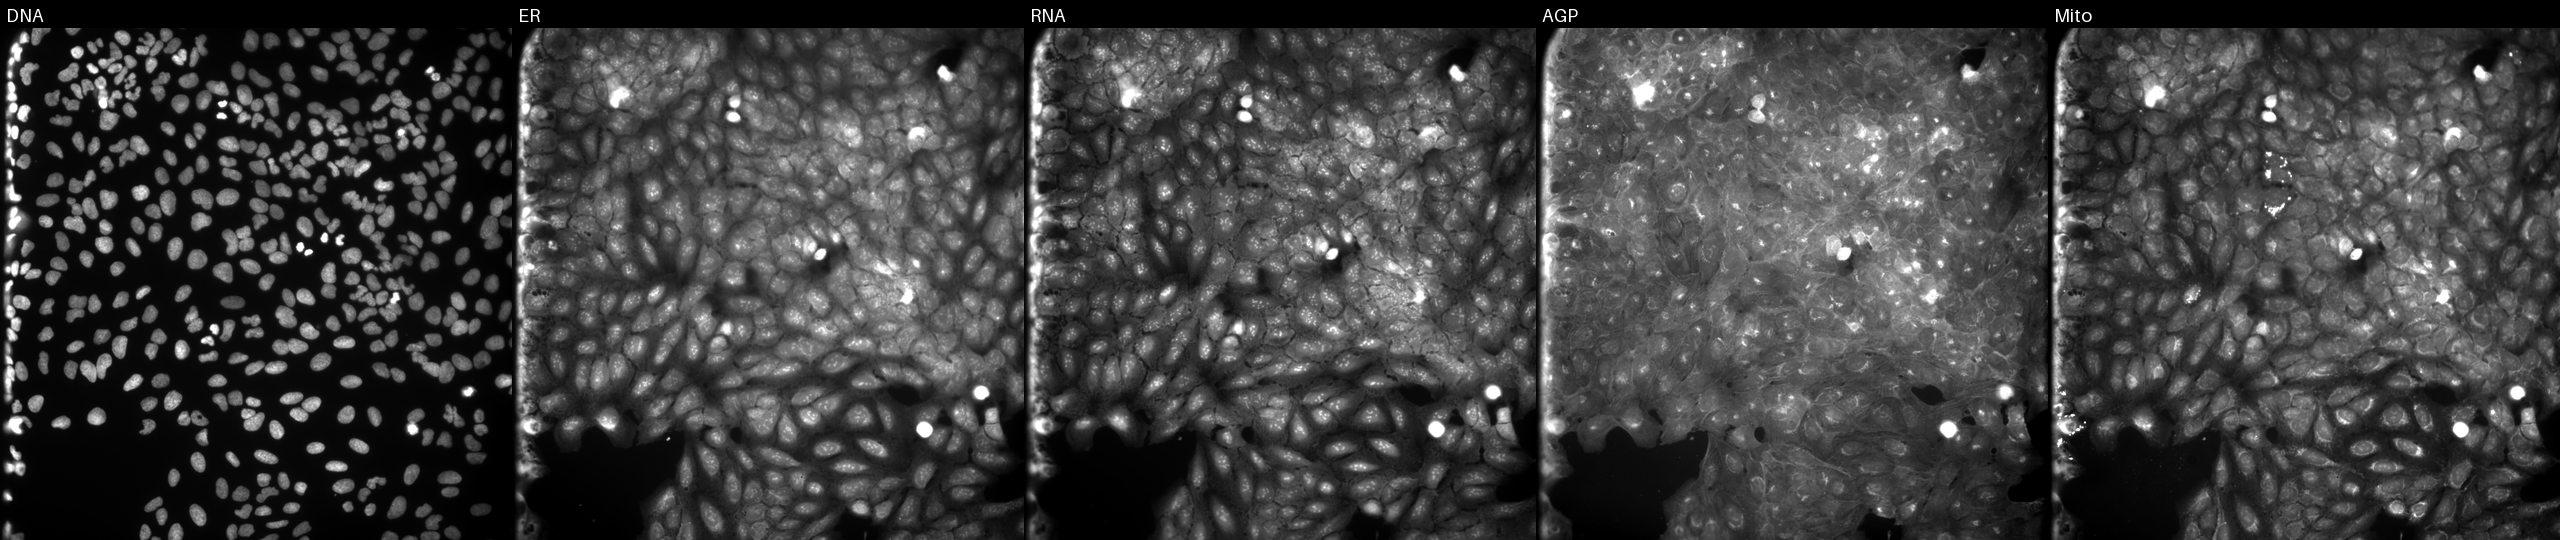
JUMP Cell Painting — COMPOUND plate. U2OS cells treated with a small-molecule compound (JUMP id JCP2022_080378). Panels show, left to right, DNA, ER, RNA, AGP, and Mito.